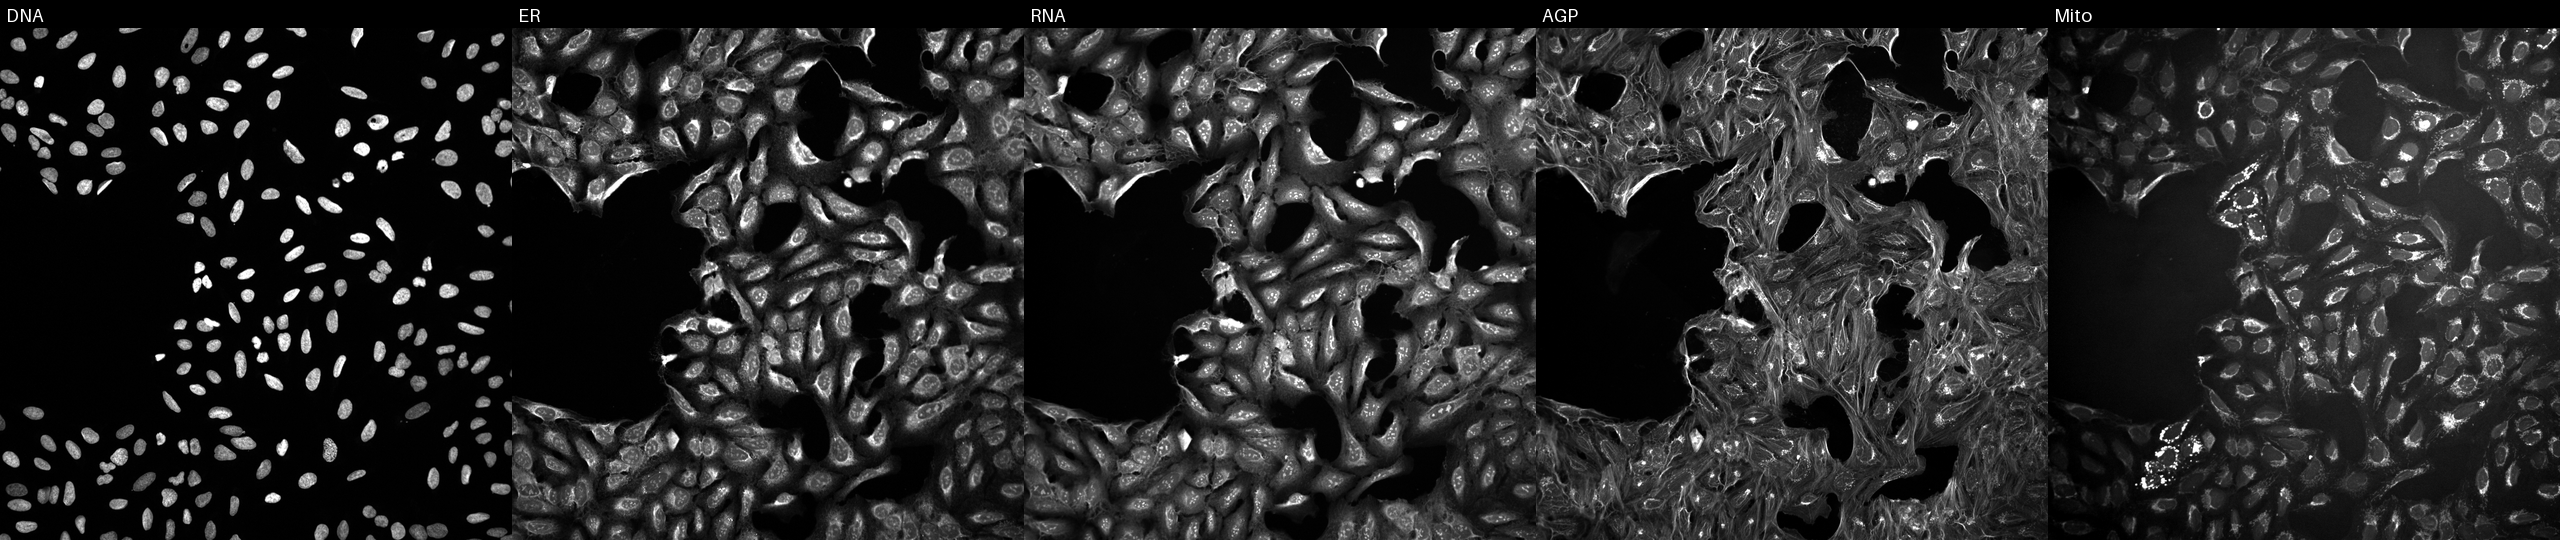
U2OS cells, Cell Painting assay, perturbed with a small-molecule compound (InChIKey JXJVKTUOVFBZEA-UHFFFAOYSA-N) (JUMP id JCP2022_042745). Panels show, left to right, DNA, ER, RNA, AGP, and Mito. Each panel is percentile-stretched 16-bit fluorescence.